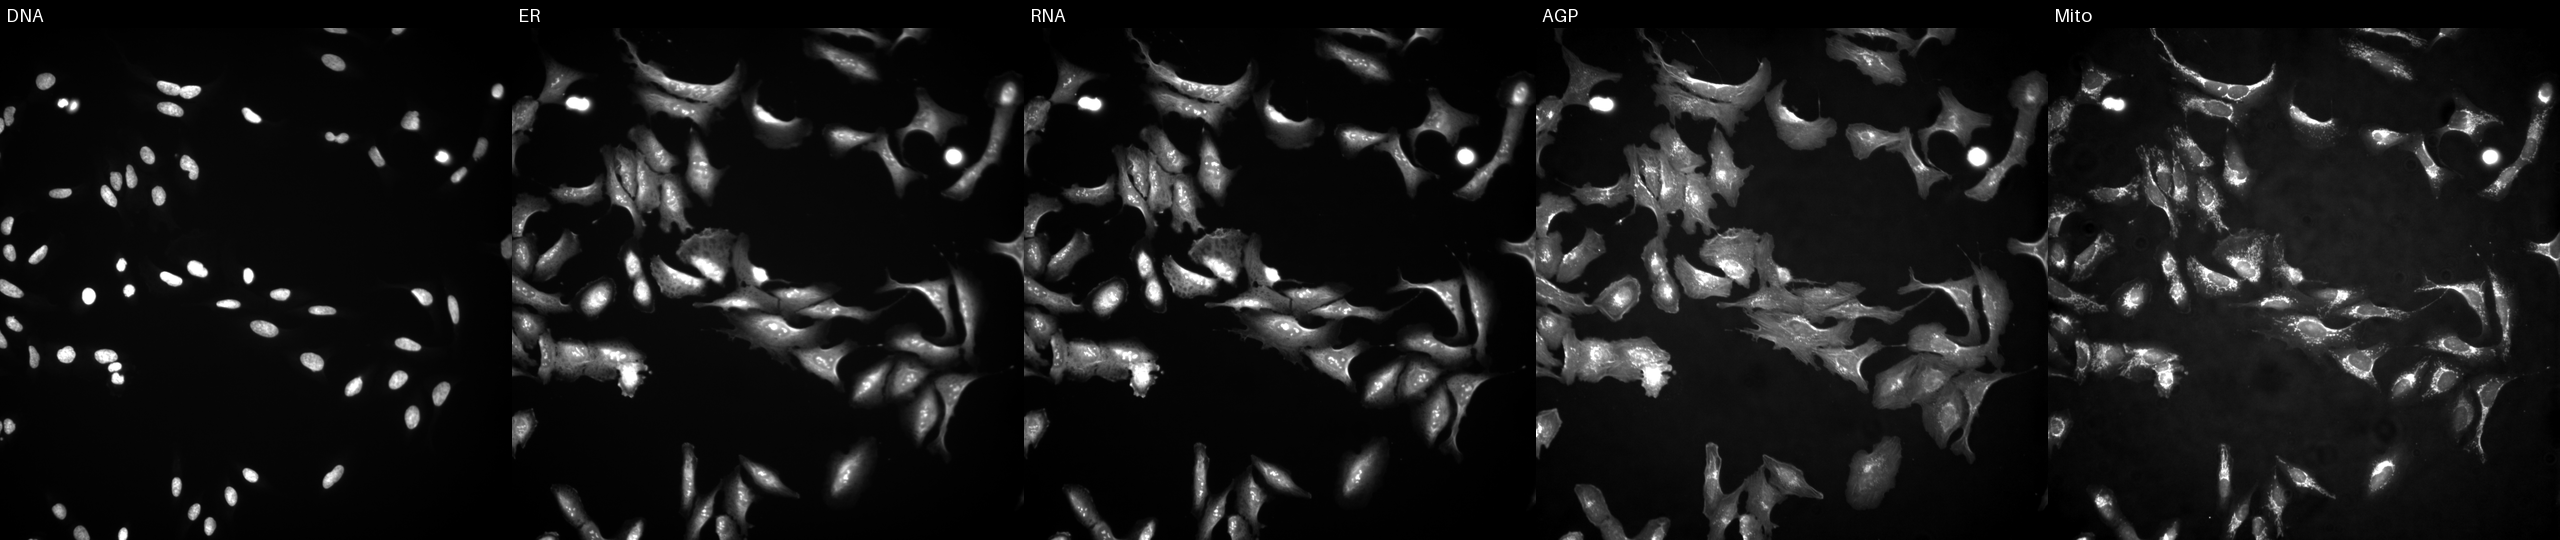
Panels show, left to right, DNA (nuclei); ER (endoplasmic reticulum); RNA (nucleoli and cytoplasmic RNA); AGP (actin cytoskeleton, Golgi, and plasma membrane); Mito (mitochondria). U2OS osteosarcoma cells transduced with an ORF construct for PYHIN1 (JUMP id JCP2022_912353). Cell Painting assay, JUMP-CP dataset. Source 4, plate BR00117035, well J19.